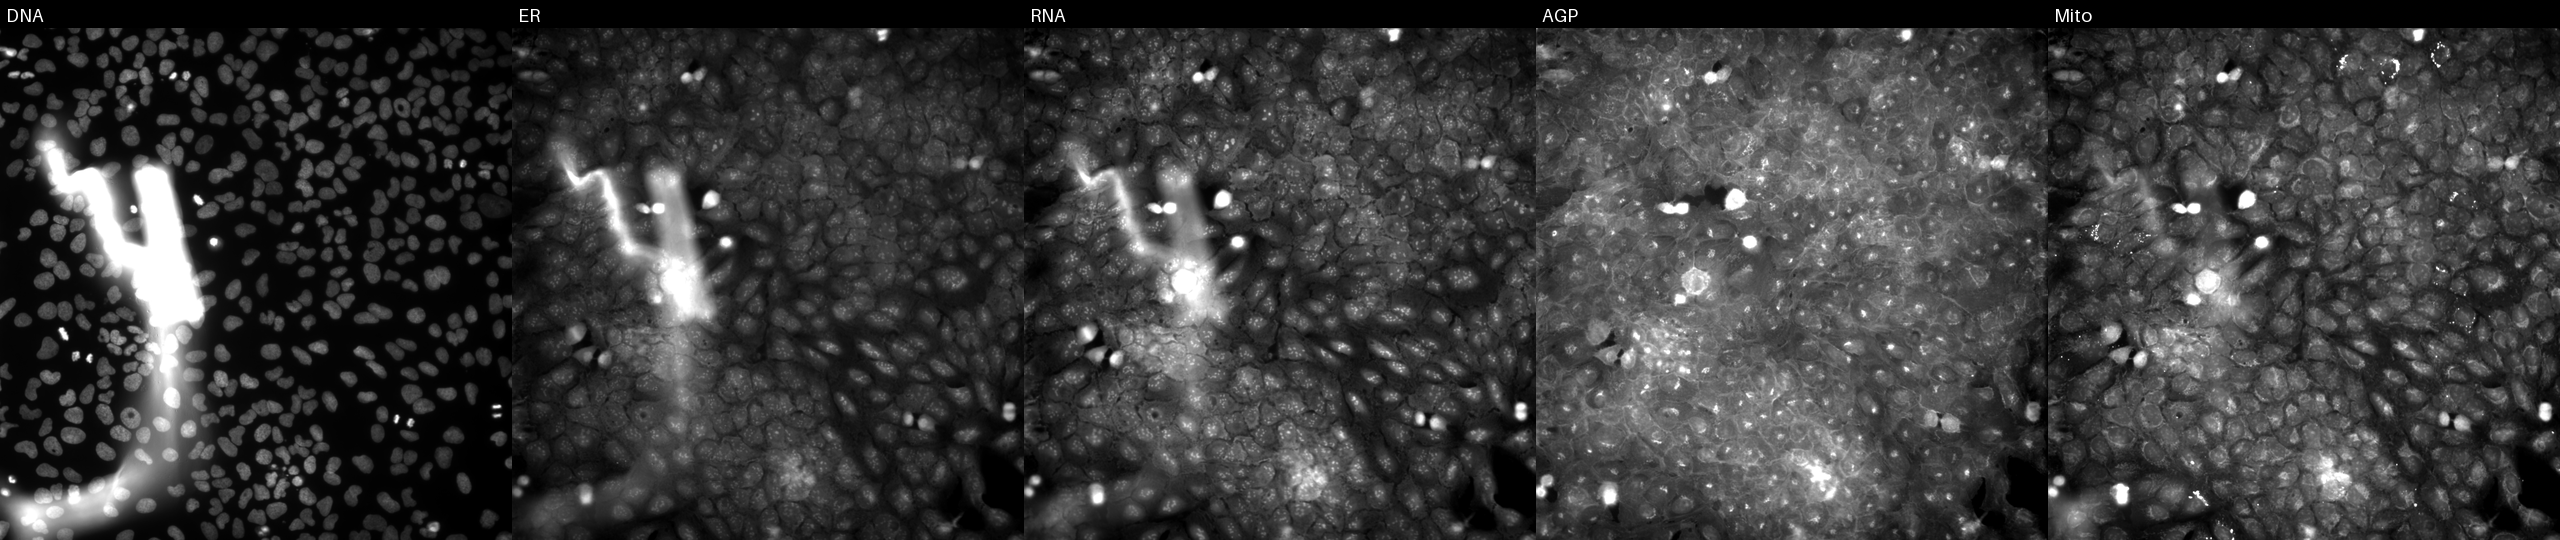
This image strip shows the five Cell Painting channels for a single field of U2OS cells exposed to the positive-control compound quinidine (JUMP id JCP2022_050797). Channels (left→right): DNA, ER, RNA, AGP, and Mito. Source 9, plate GR00003382, well O25.